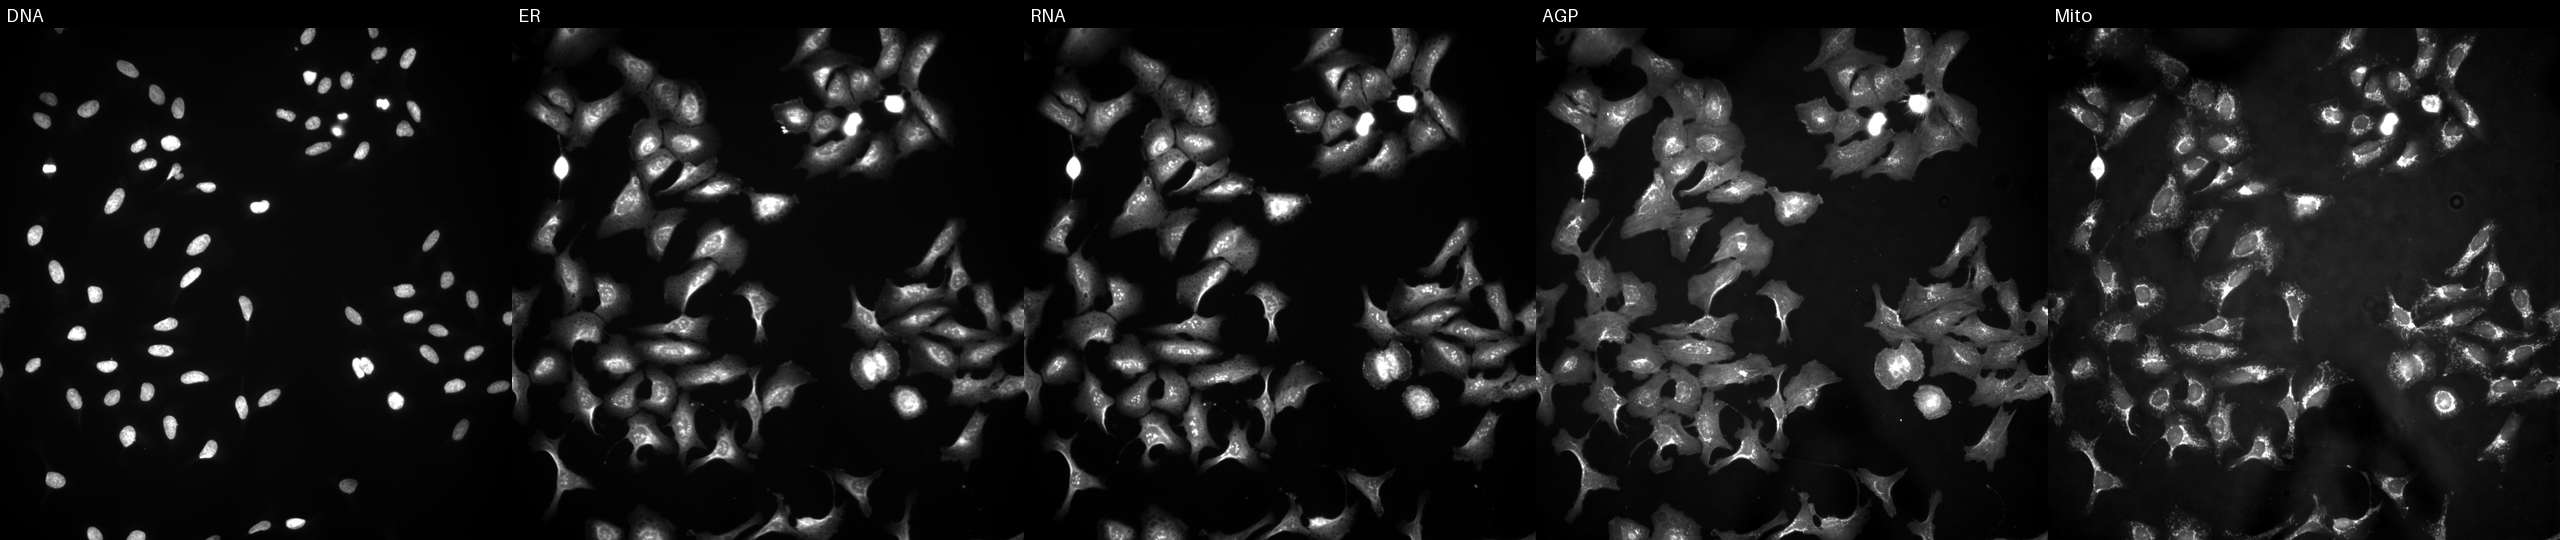
Five-channel Cell Painting image of U2OS cells transduced with an ORF construct for HBS1L. Channels (left→right): Hoechst 33342, concanavalin A, SYTO 14, phalloidin and WGA, MitoTracker.